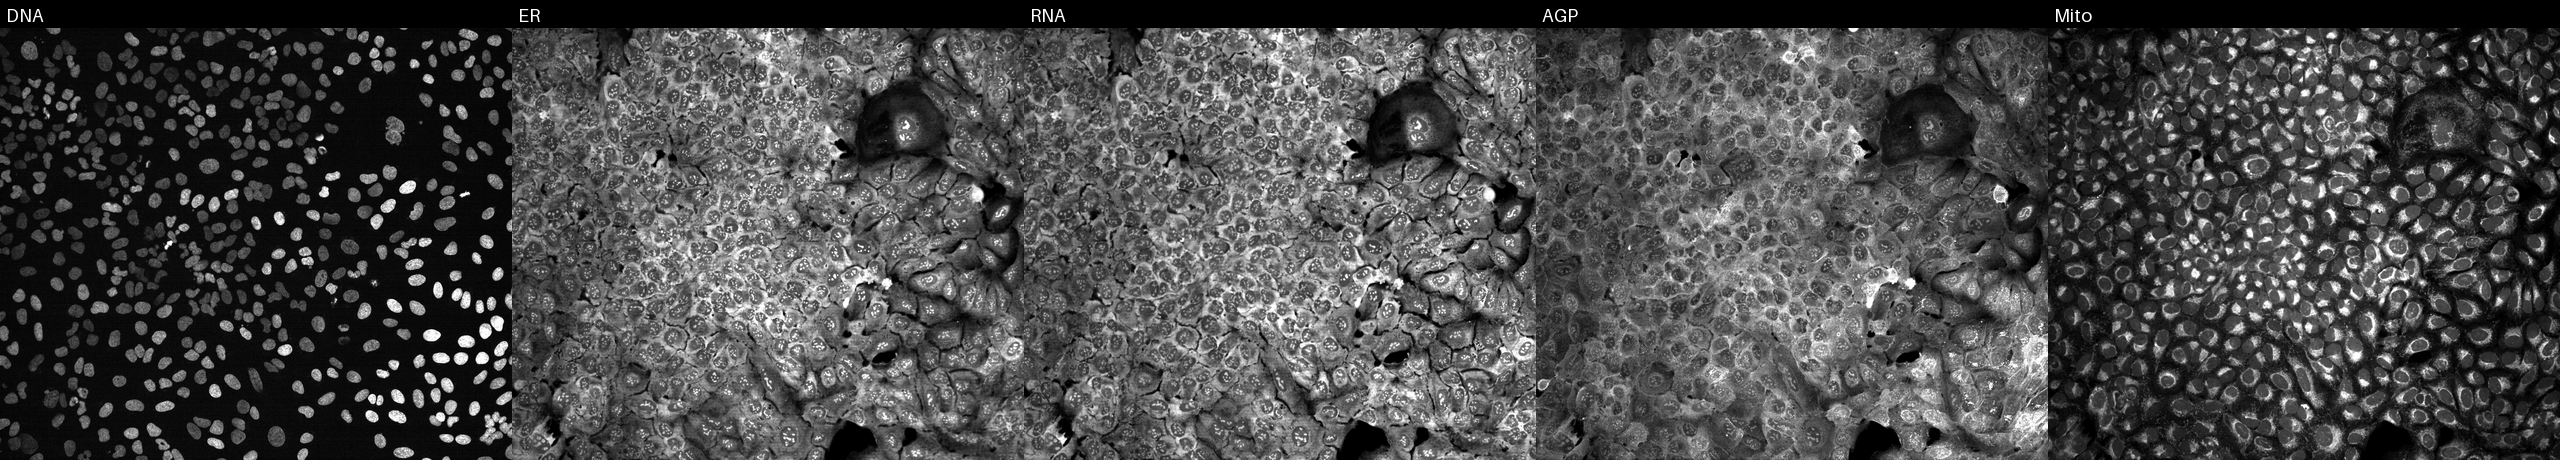
This image strip shows the five Cell Painting channels for a single field of U2OS cells following CRISPR knockout of MAOB. Panels show, left to right, DNA (nuclei); ER (endoplasmic reticulum); RNA (nucleoli and cytoplasmic RNA); AGP (actin cytoskeleton, Golgi, and plasma membrane); Mito (mitochondria).